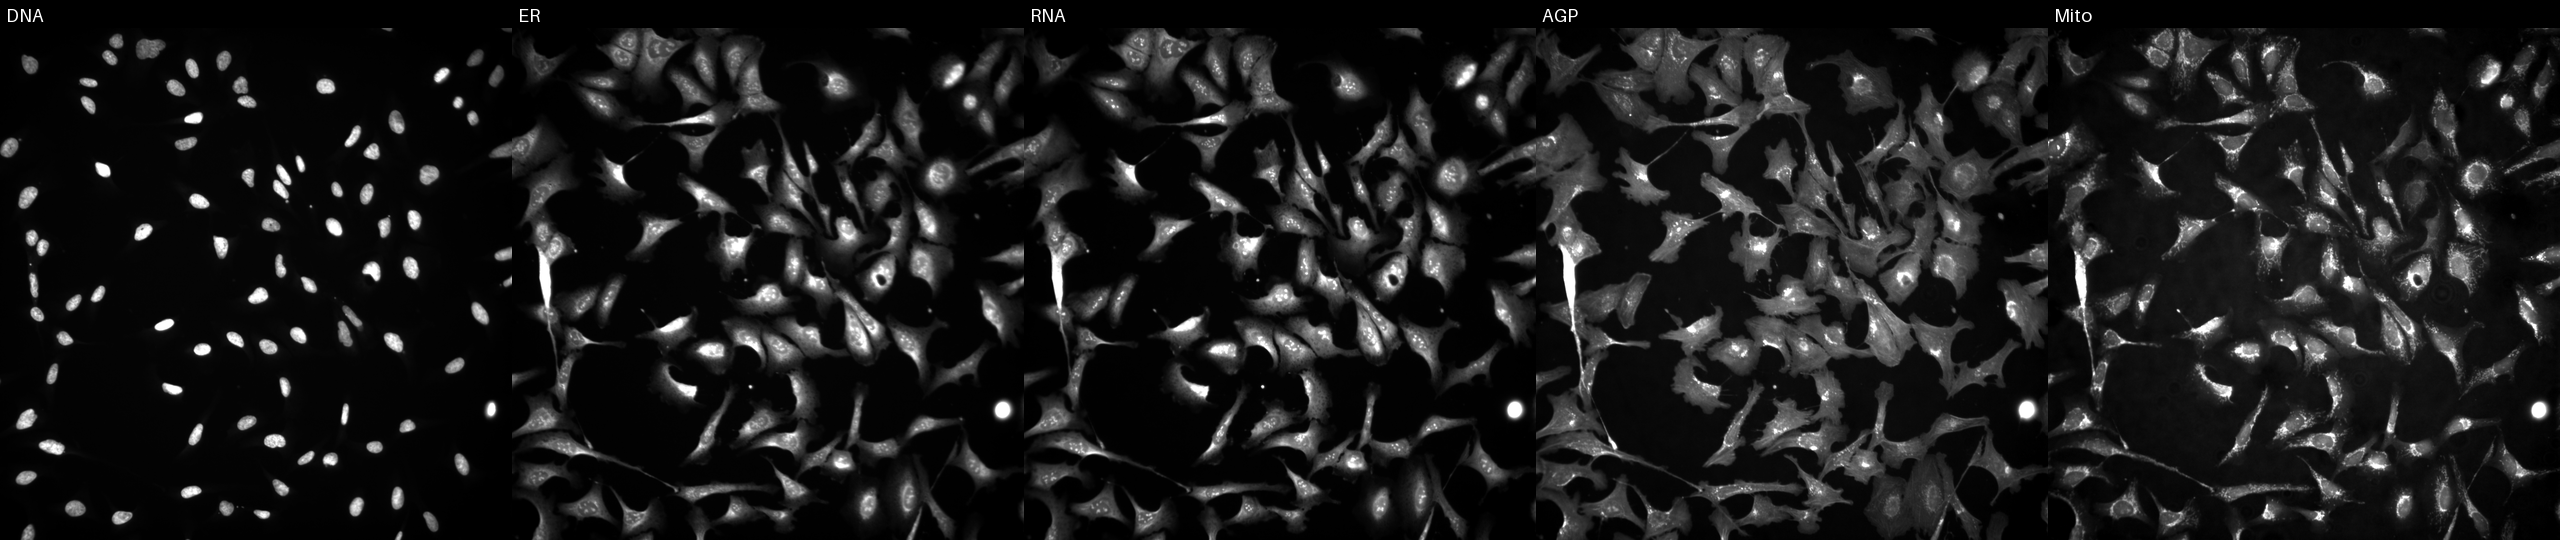
Panels show, left to right, DNA, ER, RNA, AGP, and Mito. U2OS osteosarcoma cells overexpressing PI4KB via ORF transduction. Cell Painting assay, JUMP-CP dataset. Source 4, plate BR00123945, well D21.